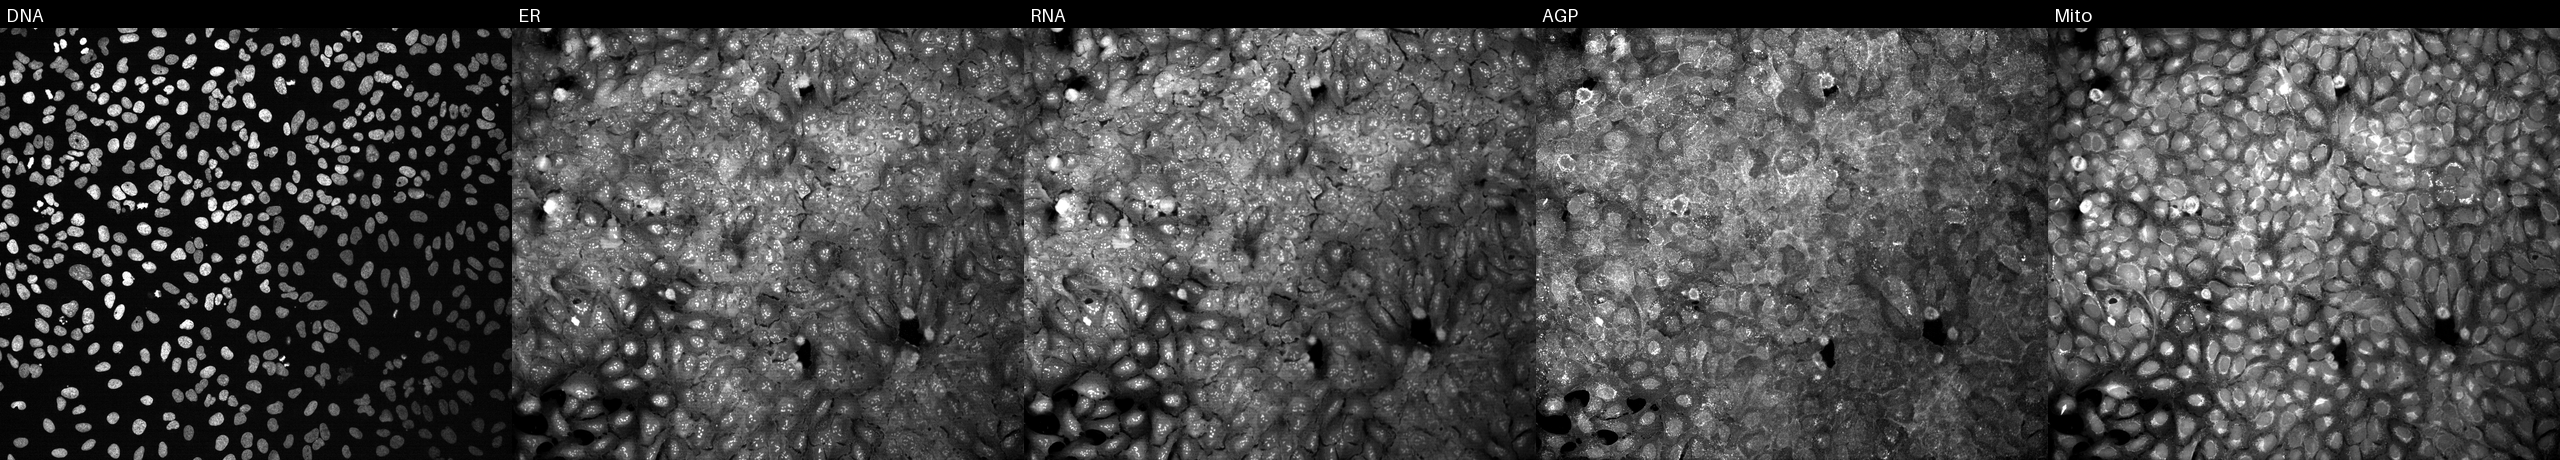
Five-channel Cell Painting image of U2OS cells following CRISPR knockout of AMY2A. The five panels, left to right, show DNA (nuclei); ER (endoplasmic reticulum); RNA (nucleoli and cytoplasmic RNA); AGP (actin cytoskeleton, Golgi, and plasma membrane); Mito (mitochondria). Source 13, plate CP-CC9-R1-02, well I20.